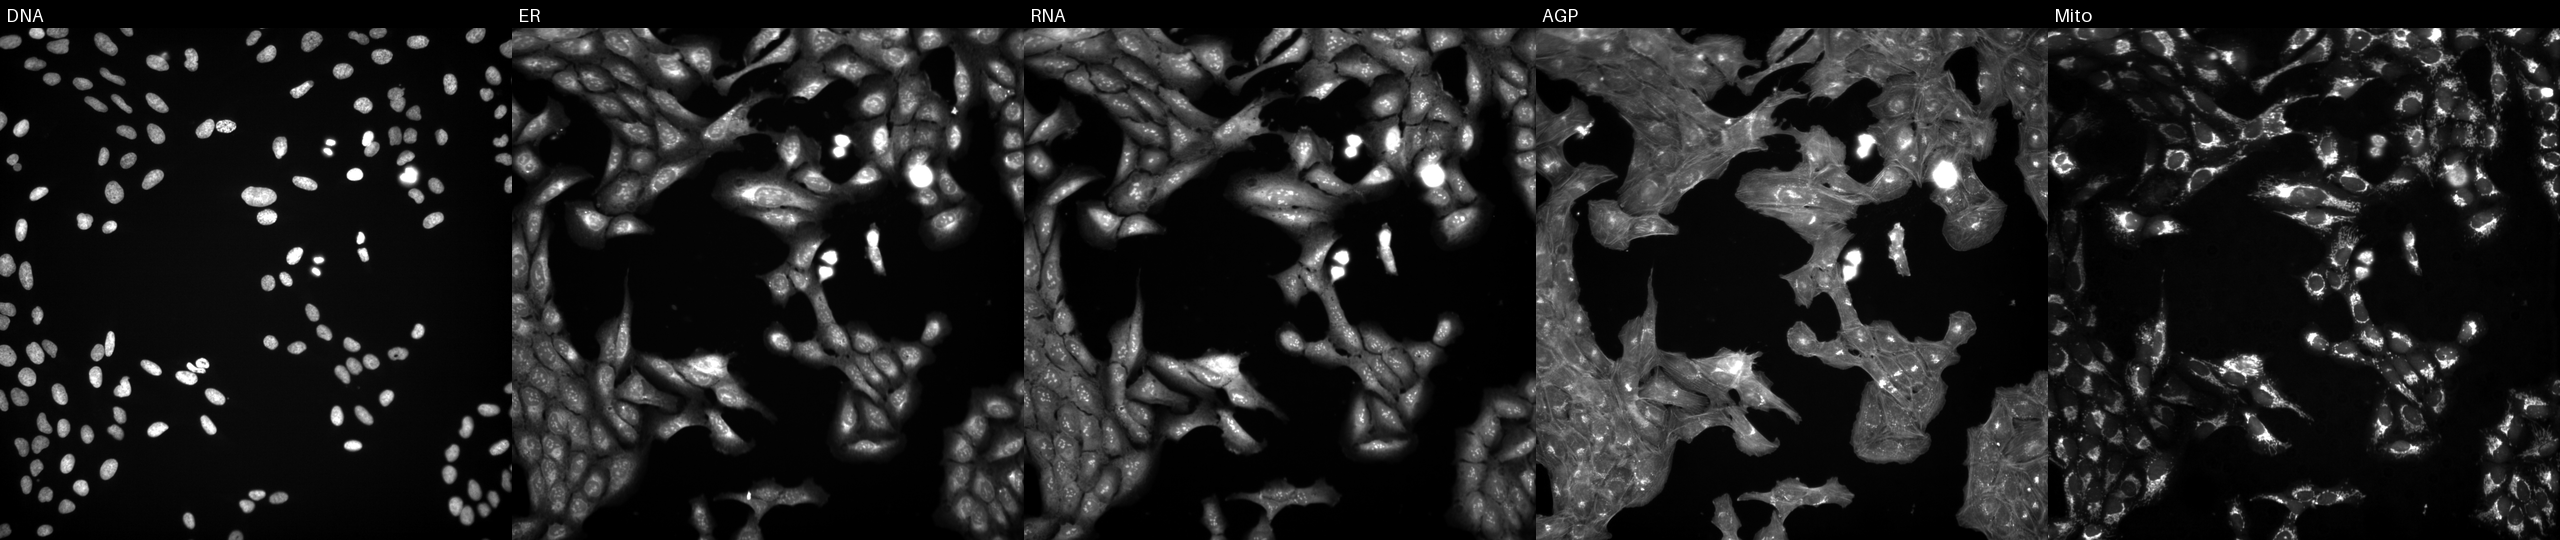
JUMP Cell Painting — TARGET2 plate. U2OS cells treated with DMSO vehicle only (negative control). Panels show, left to right, Hoechst 33342, concanavalin A, SYTO 14, phalloidin and WGA, MitoTracker.